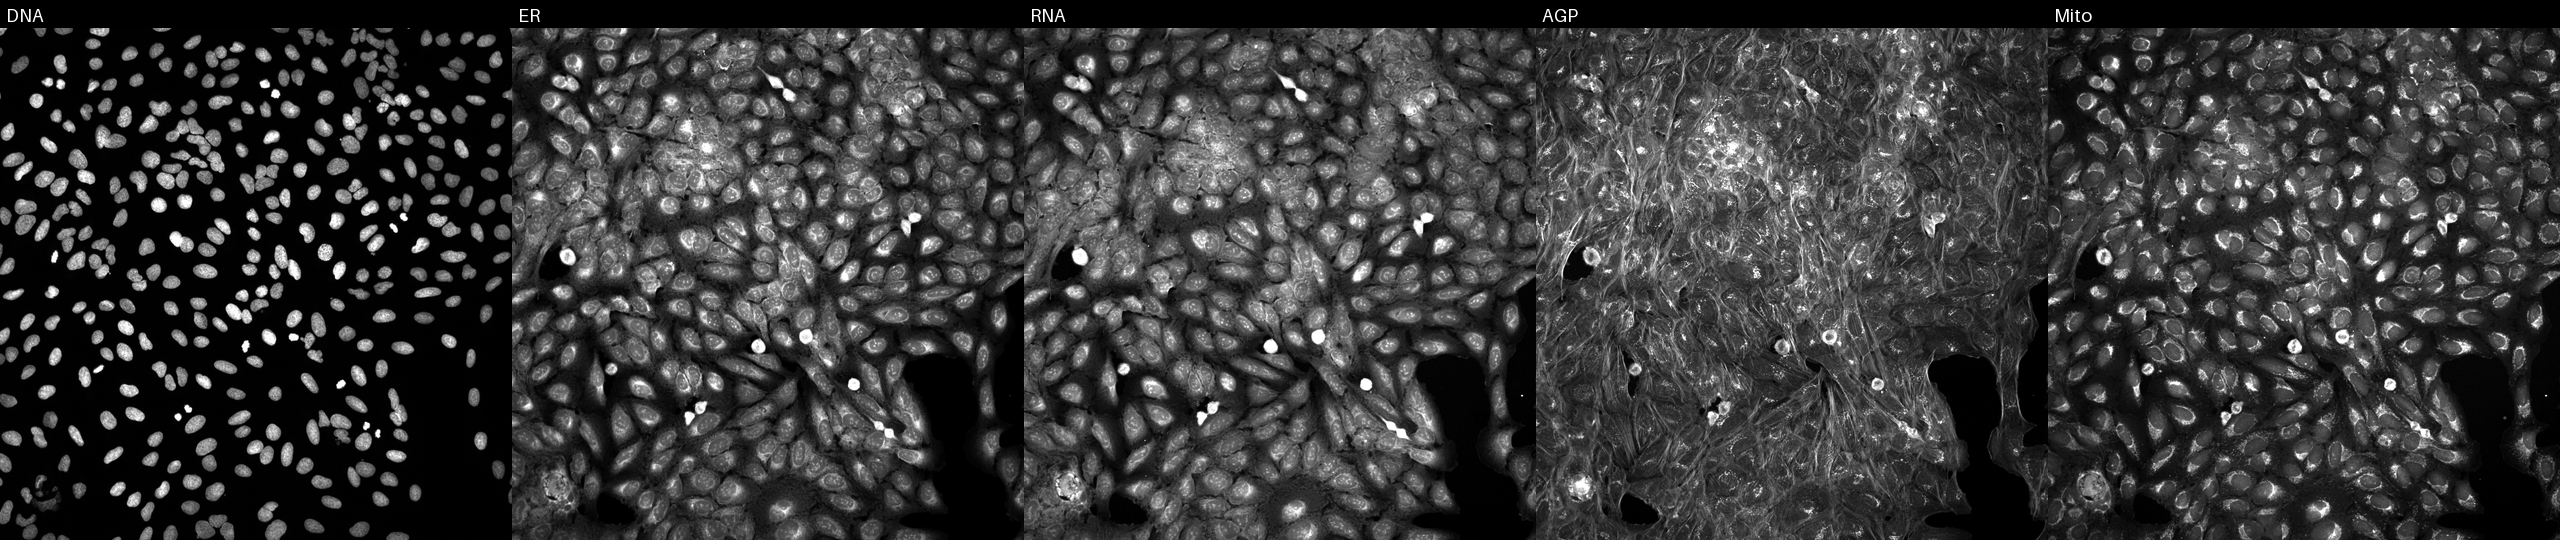
JUMP Cell Painting — TARGET2 plate. U2OS cells exposed to a small-molecule compound (InChIKey RRGUKTPIGVIEKM-UHFFFAOYSA-N) [SMILES: O=C1CCc2cc(OCCCCc3nnnn3C3CCCCC3)ccc2N1]. The five panels, left to right, show DNA (nuclei); ER (endoplasmic reticulum); RNA (nucleoli and cytoplasmic RNA); AGP (actin cytoskeleton, Golgi, and plasma membrane); Mito (mitochondria).